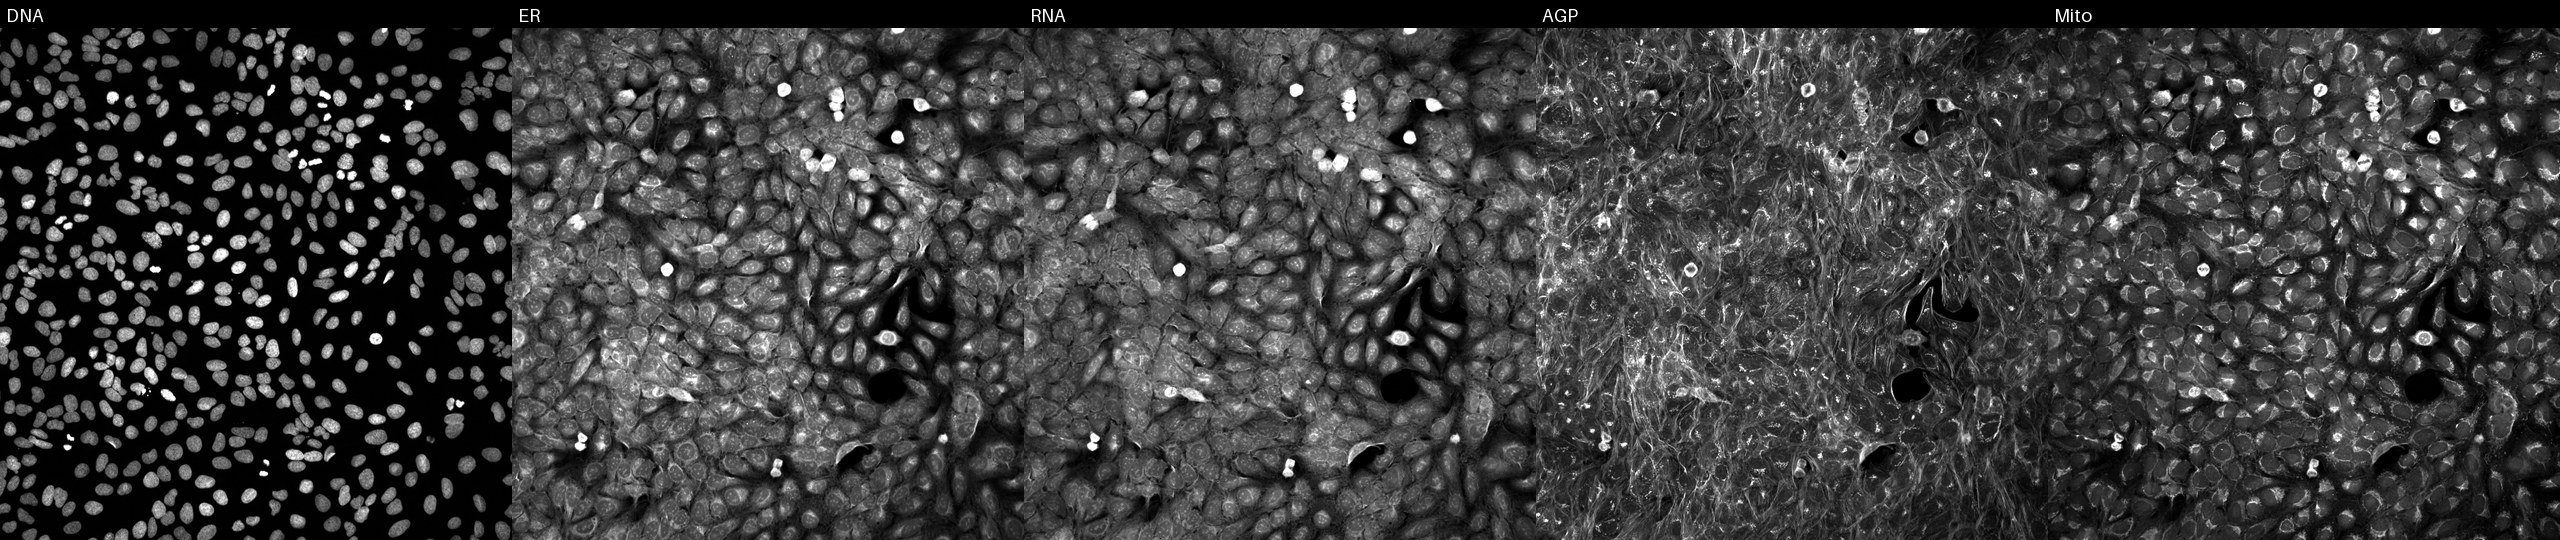
JUMP Cell Painting — TARGET2 plate. U2OS cells perturbed with a small-molecule compound (InChIKey NHXLMOGPVYXJNR-UHFFFAOYSA-N). The five panels, left to right, show DNA (nuclei); ER (endoplasmic reticulum); RNA (nucleoli and cytoplasmic RNA); AGP (actin cytoskeleton, Golgi, and plasma membrane); Mito (mitochondria).